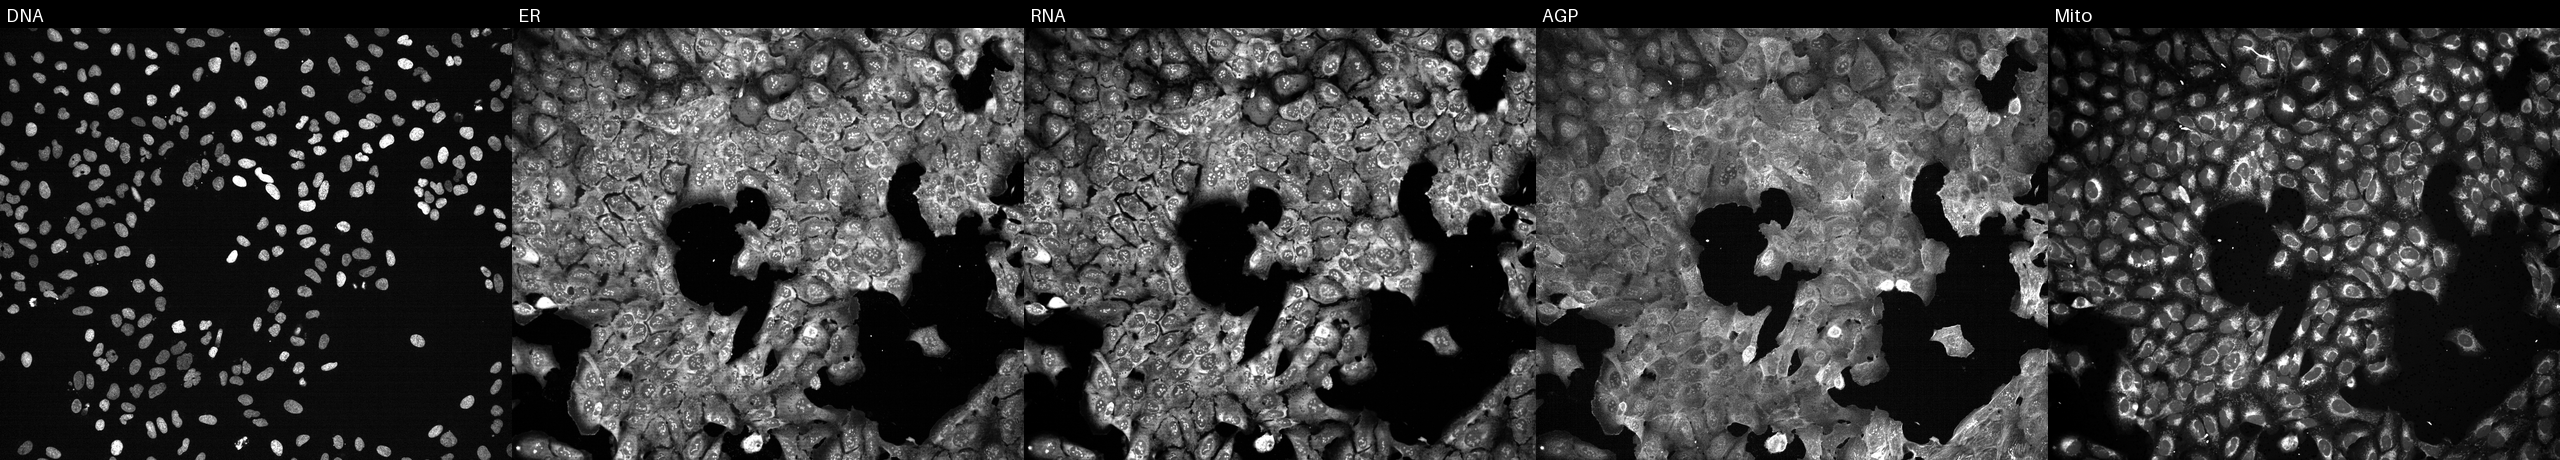
The five panels, left to right, show DNA (nuclei); ER (endoplasmic reticulum); RNA (nucleoli and cytoplasmic RNA); AGP (actin cytoskeleton, Golgi, and plasma membrane); Mito (mitochondria). U2OS osteosarcoma cells CRISPR-edited to disrupt PABPC1 (JUMP id JCP2022_804874). Cell Painting assay, JUMP-CP dataset.